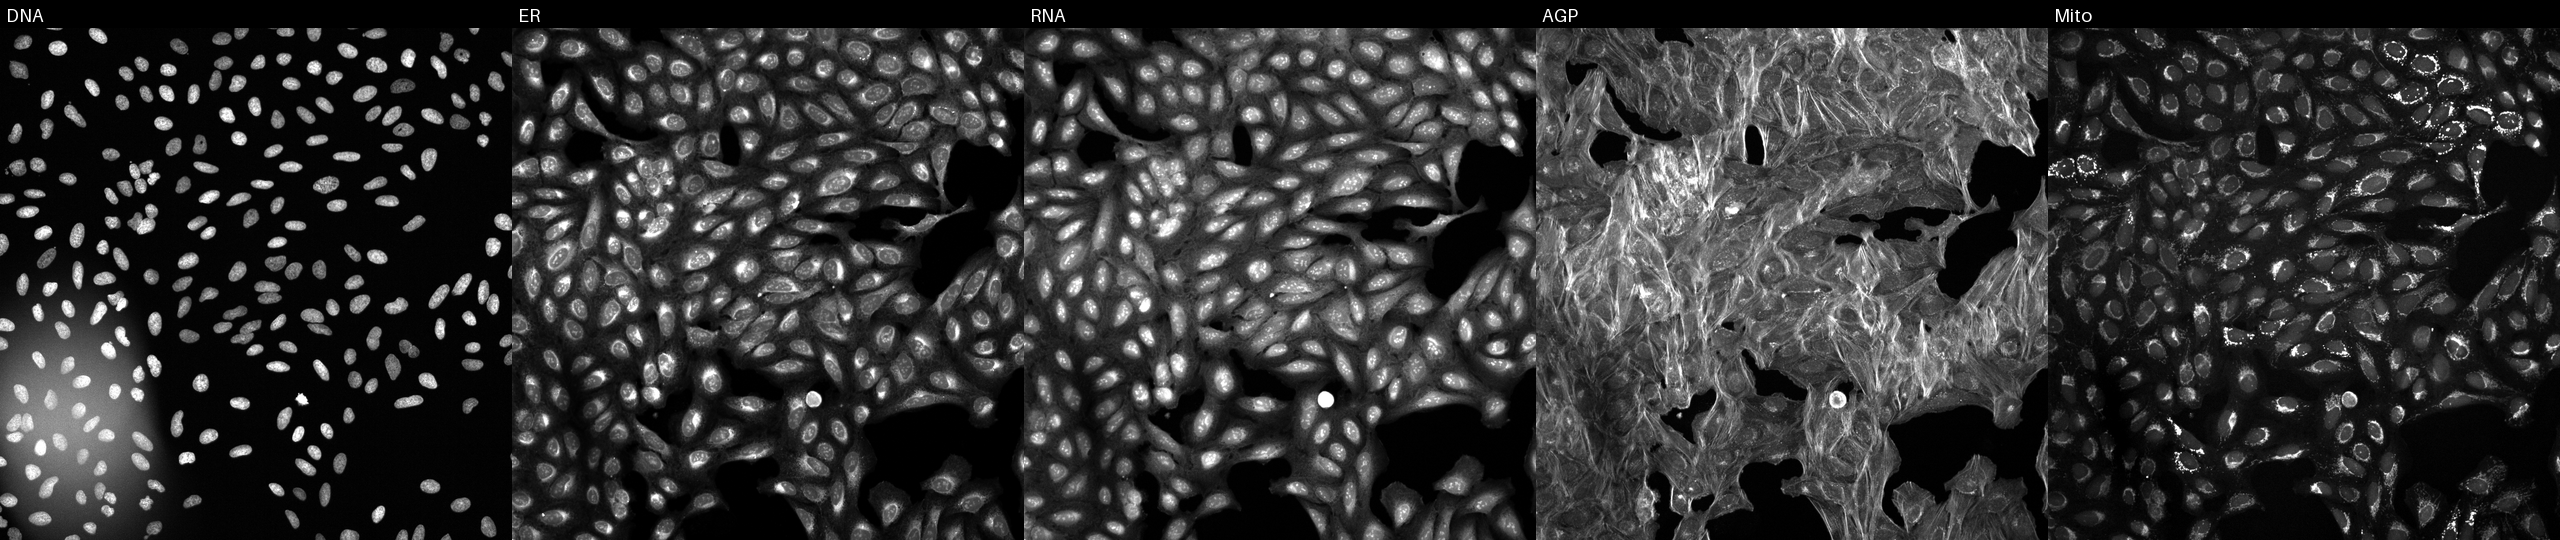
JUMP Cell Painting — TARGET2 plate. U2OS cells treated with DMSO vehicle only (negative control). Panels show, left to right, Hoechst 33342, concanavalin A, SYTO 14, phalloidin and WGA, MitoTracker. Source 6, plate 110000293081, well F05.